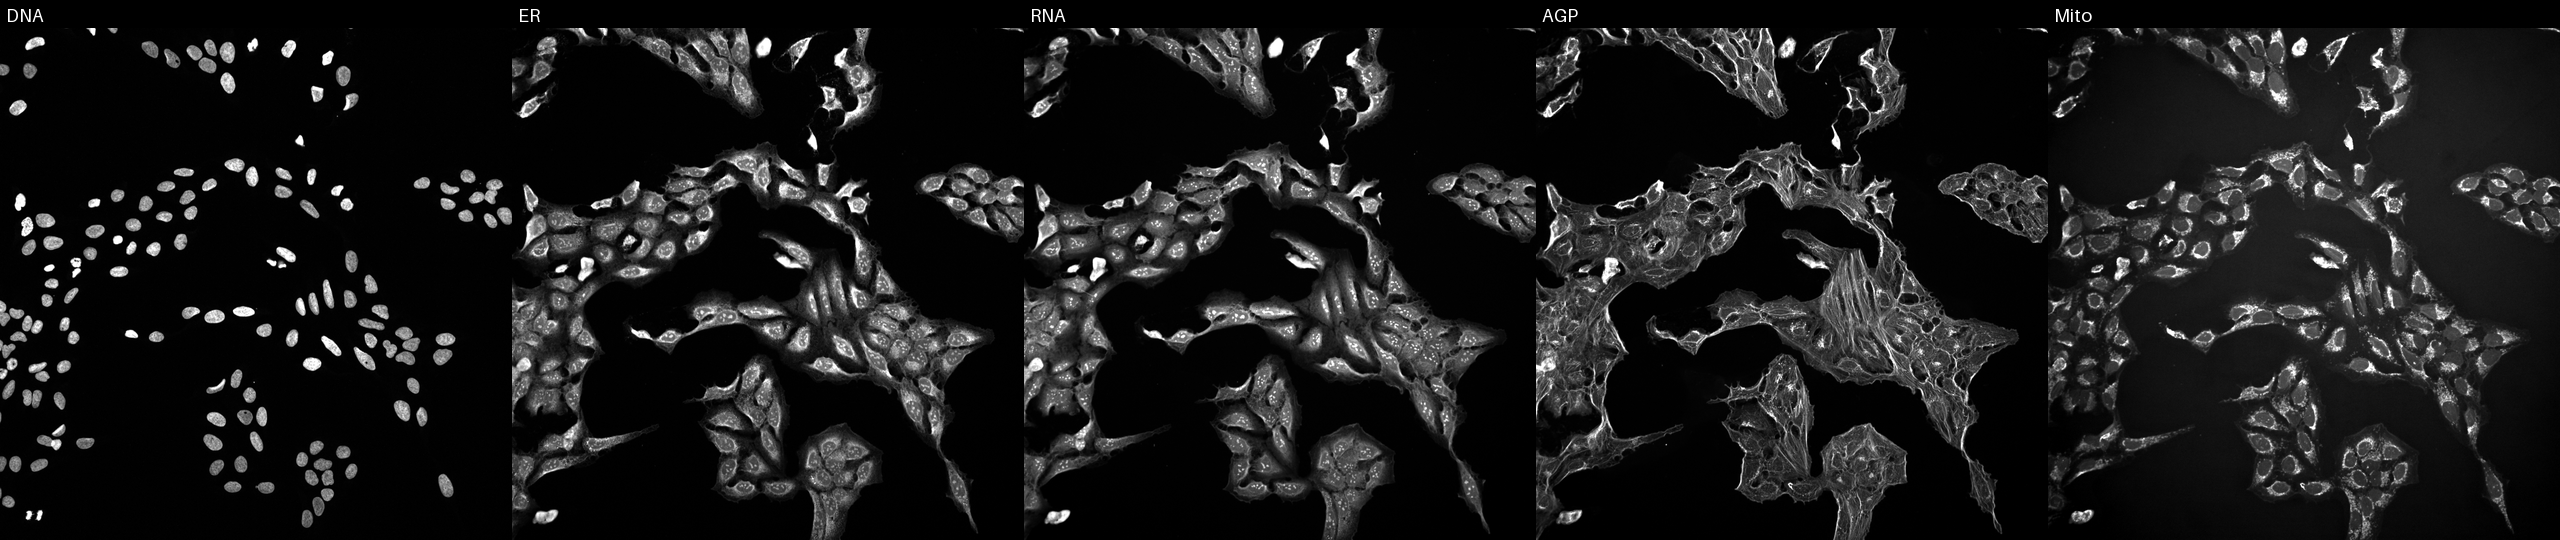
U2OS cells, Cell Painting assay, treated with a small-molecule compound [SMILES: OC(CN1CCNCC1)Cn1c2ccc(Br)cc2c2cc(Br)ccc21]. Channels (left→right): DNA (nuclei); ER (endoplasmic reticulum); RNA (nucleoli and cytoplasmic RNA); AGP (actin cytoskeleton, Golgi, and plasma membrane); Mito (mitochondria). Each panel is percentile-stretched 16-bit fluorescence. Source 10, plate Dest210727-153003, well K04.